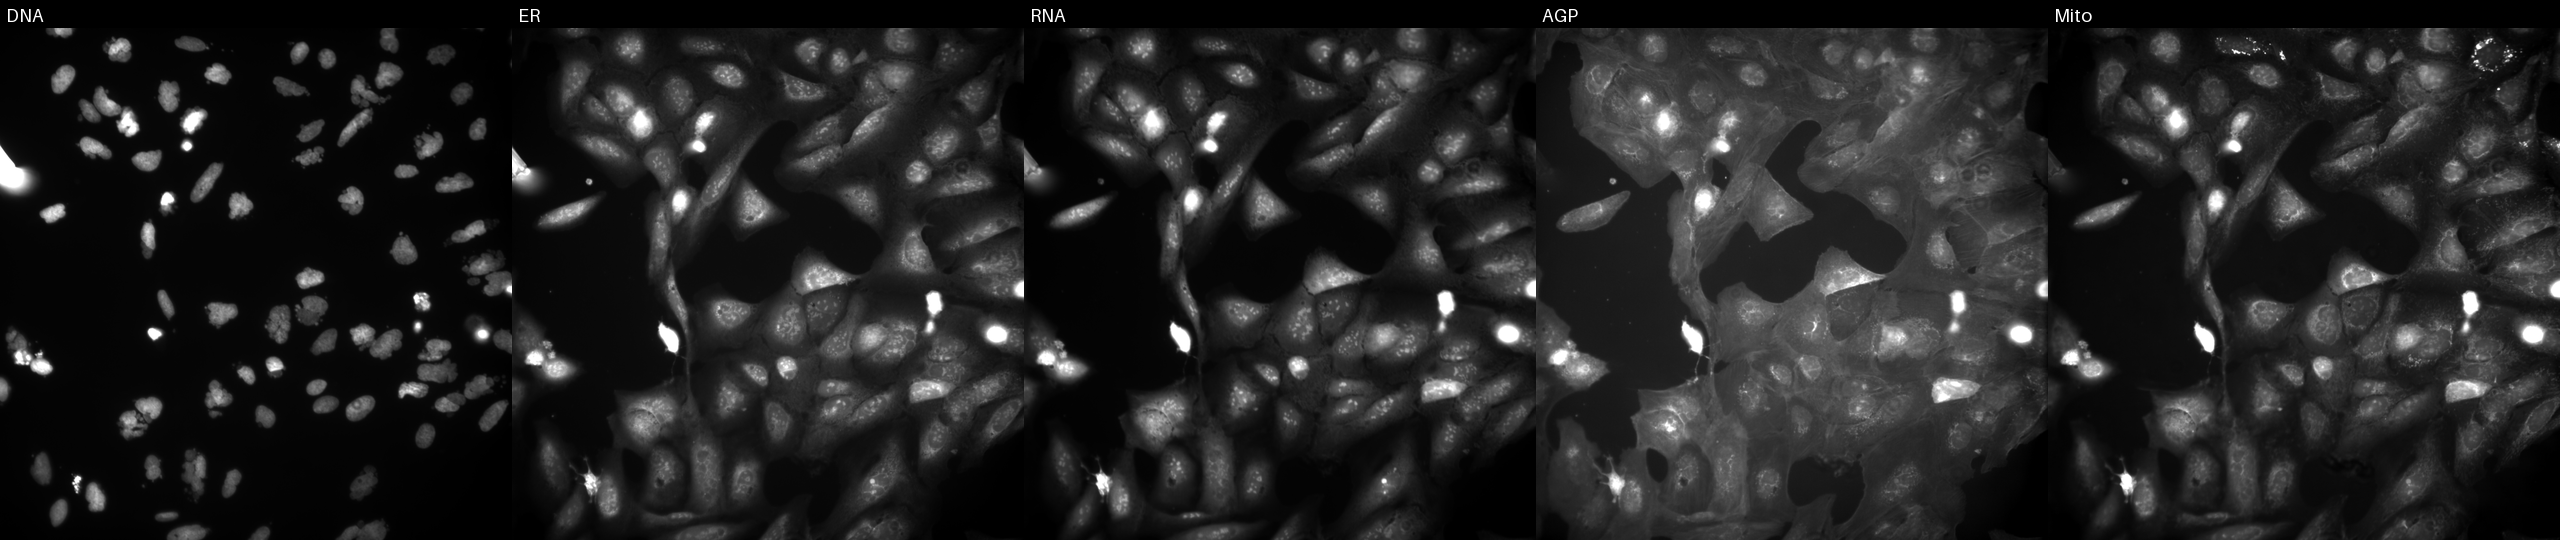
Five-channel Cell Painting image of U2OS cells treated with AMG900 (positive-control compound) (JUMP id JCP2022_037716). The five panels, left to right, show DNA, ER, RNA, AGP, and Mito.